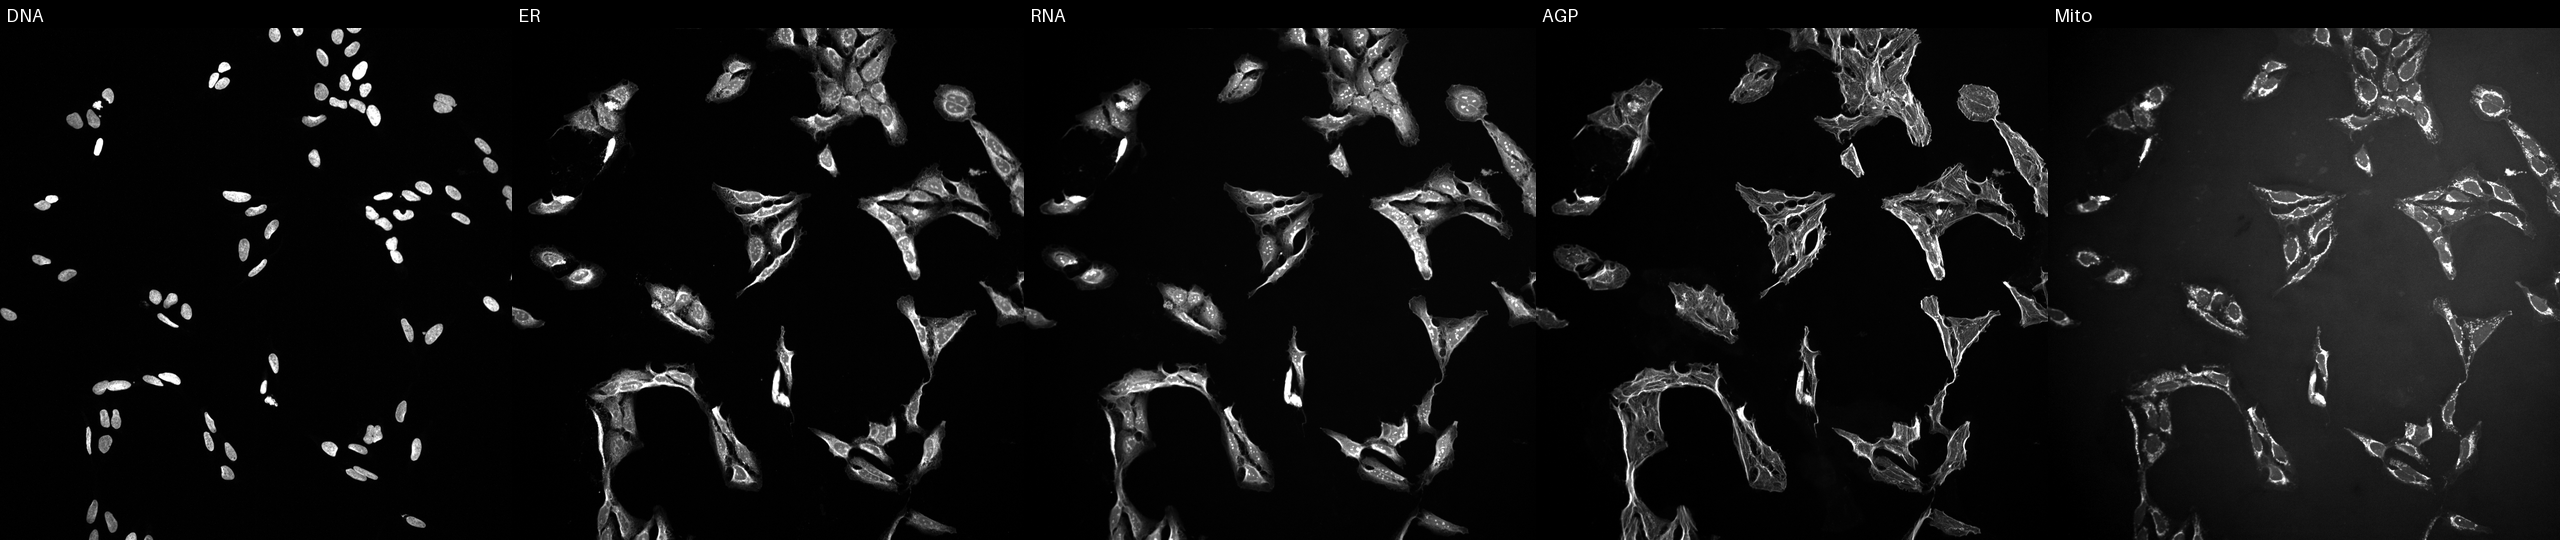
U2OS cells, Cell Painting assay, exposed to a small-molecule compound (JUMP id JCP2022_047545). Panels show, left to right, DNA, ER, RNA, AGP, and Mito. Each panel is percentile-stretched 16-bit fluorescence. Source 10, plate Dest210727-153003, well P21.